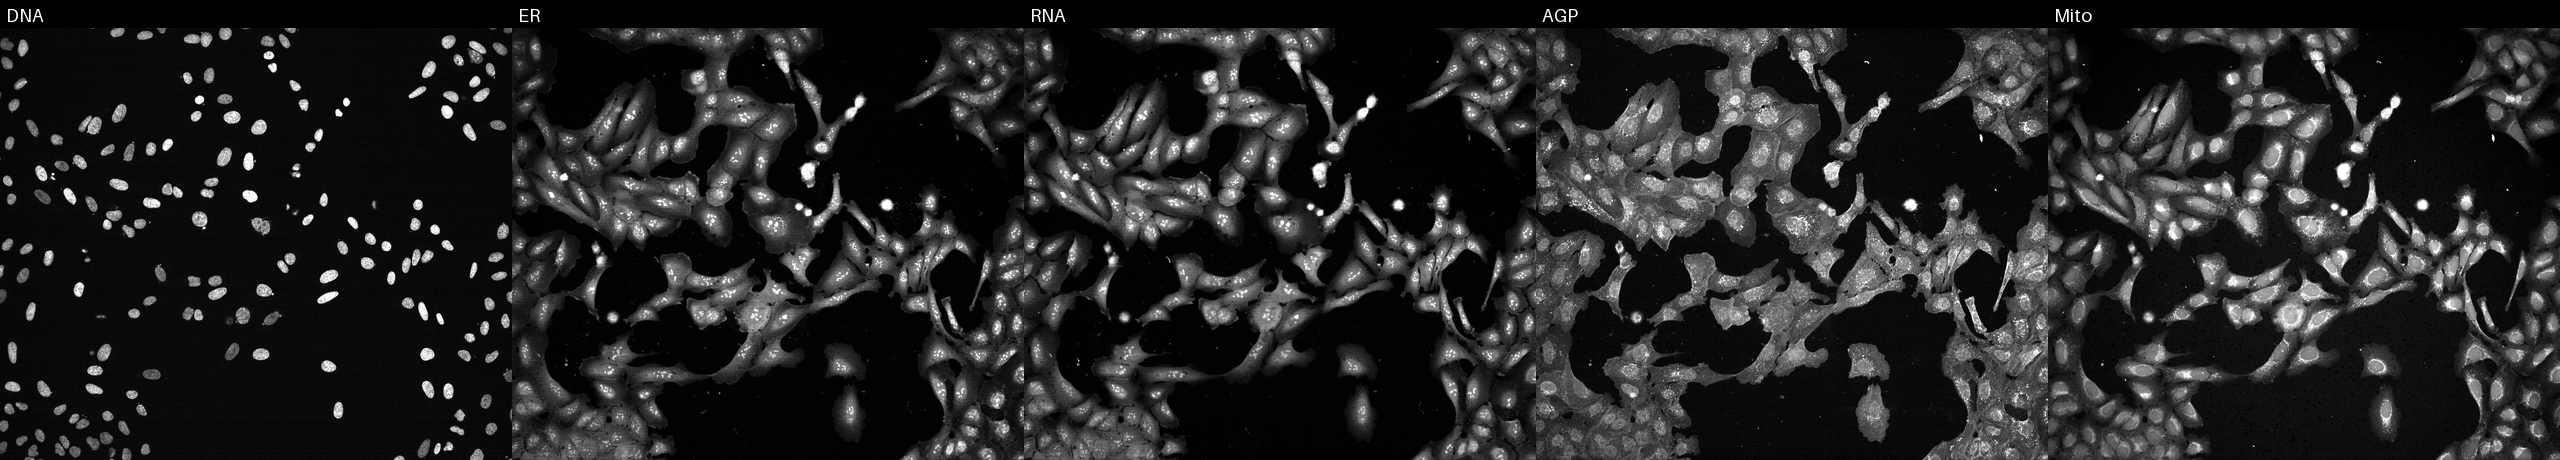
This image strip shows the five Cell Painting channels for a single field of U2OS cells following CRISPR knockout of SLCO1C1. From left to right: Hoechst 33342, concanavalin A, SYTO 14, phalloidin and WGA, MitoTracker.